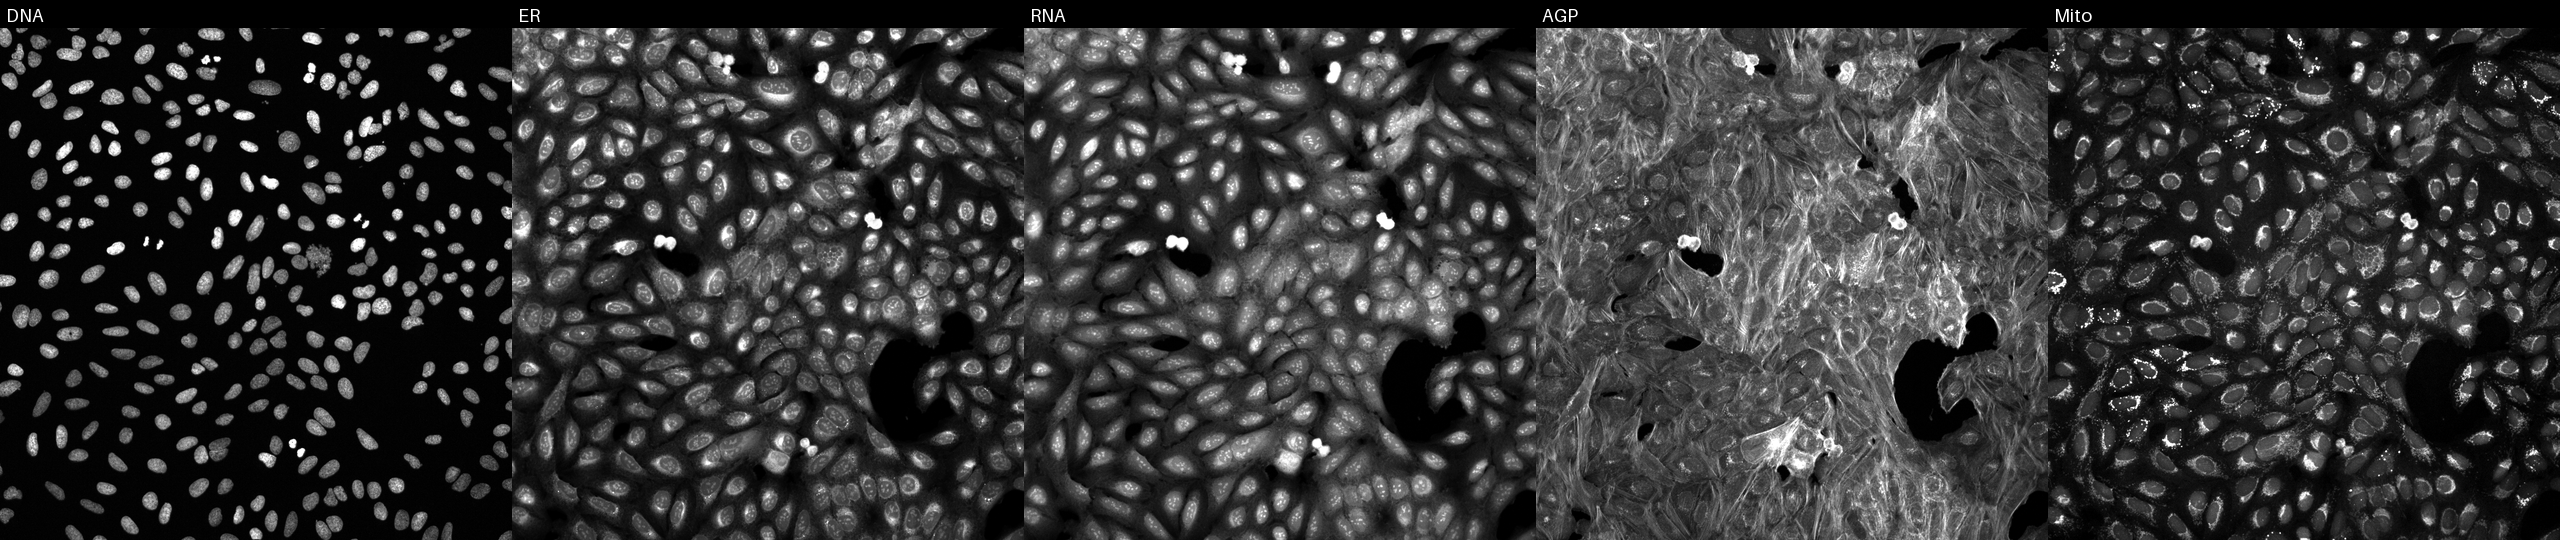
Five-channel Cell Painting image of U2OS cells perturbed with a small-molecule compound (InChIKey HUIJKOUYNXQBOW-UHFFFAOYSA-N) (JUMP id JCP2022_032663). Channels (left→right): DNA, ER, RNA, AGP, and Mito.